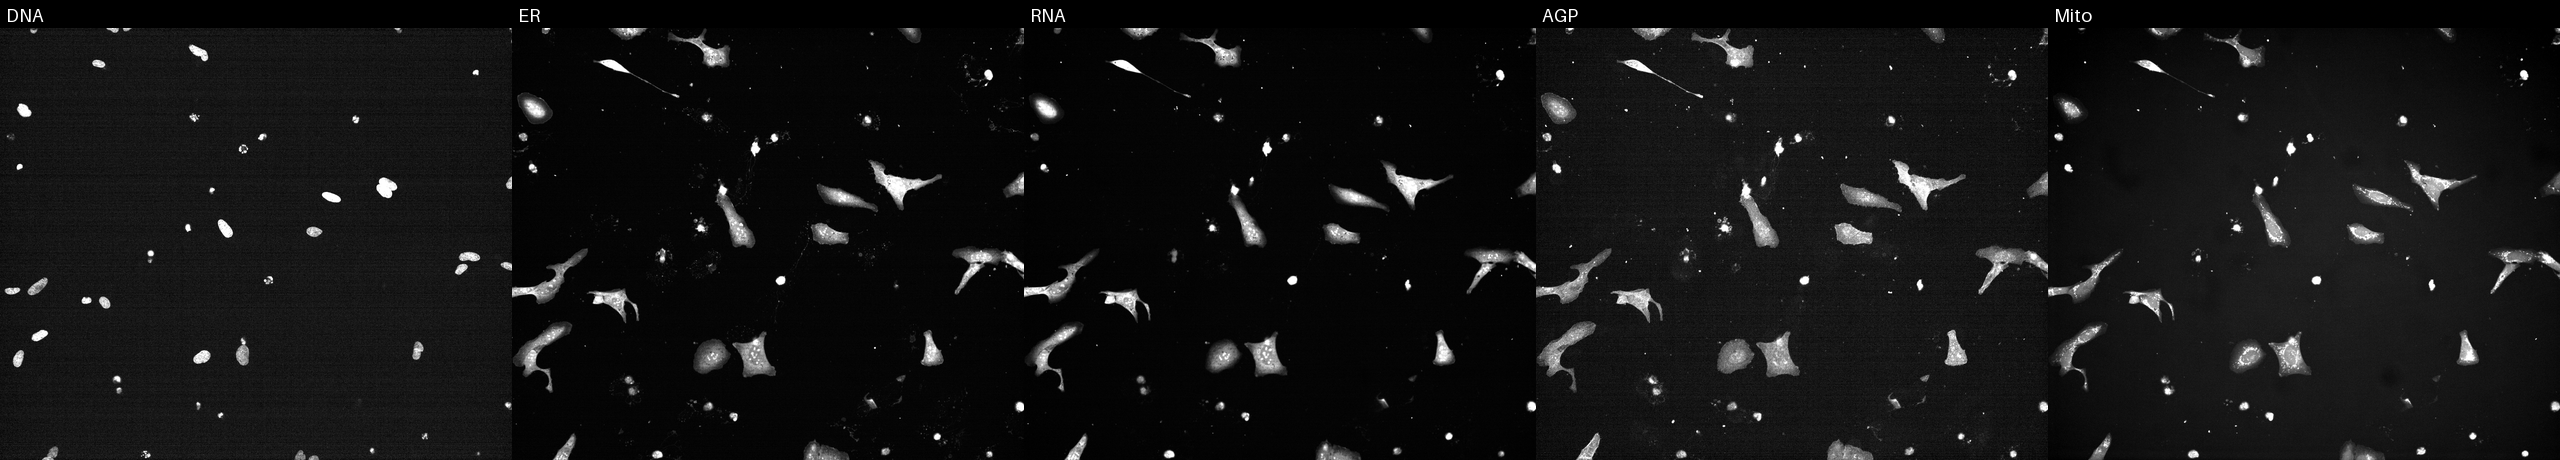
This image strip shows the five Cell Painting channels for a single field of U2OS cells exposed to a small-molecule compound (InChIKey YKJYKKNCCRKFSL-UHFFFAOYSA-N) (JUMP id JCP2022_109043). The five panels, left to right, show Hoechst 33342, concanavalin A, SYTO 14, phalloidin and WGA, MitoTracker.